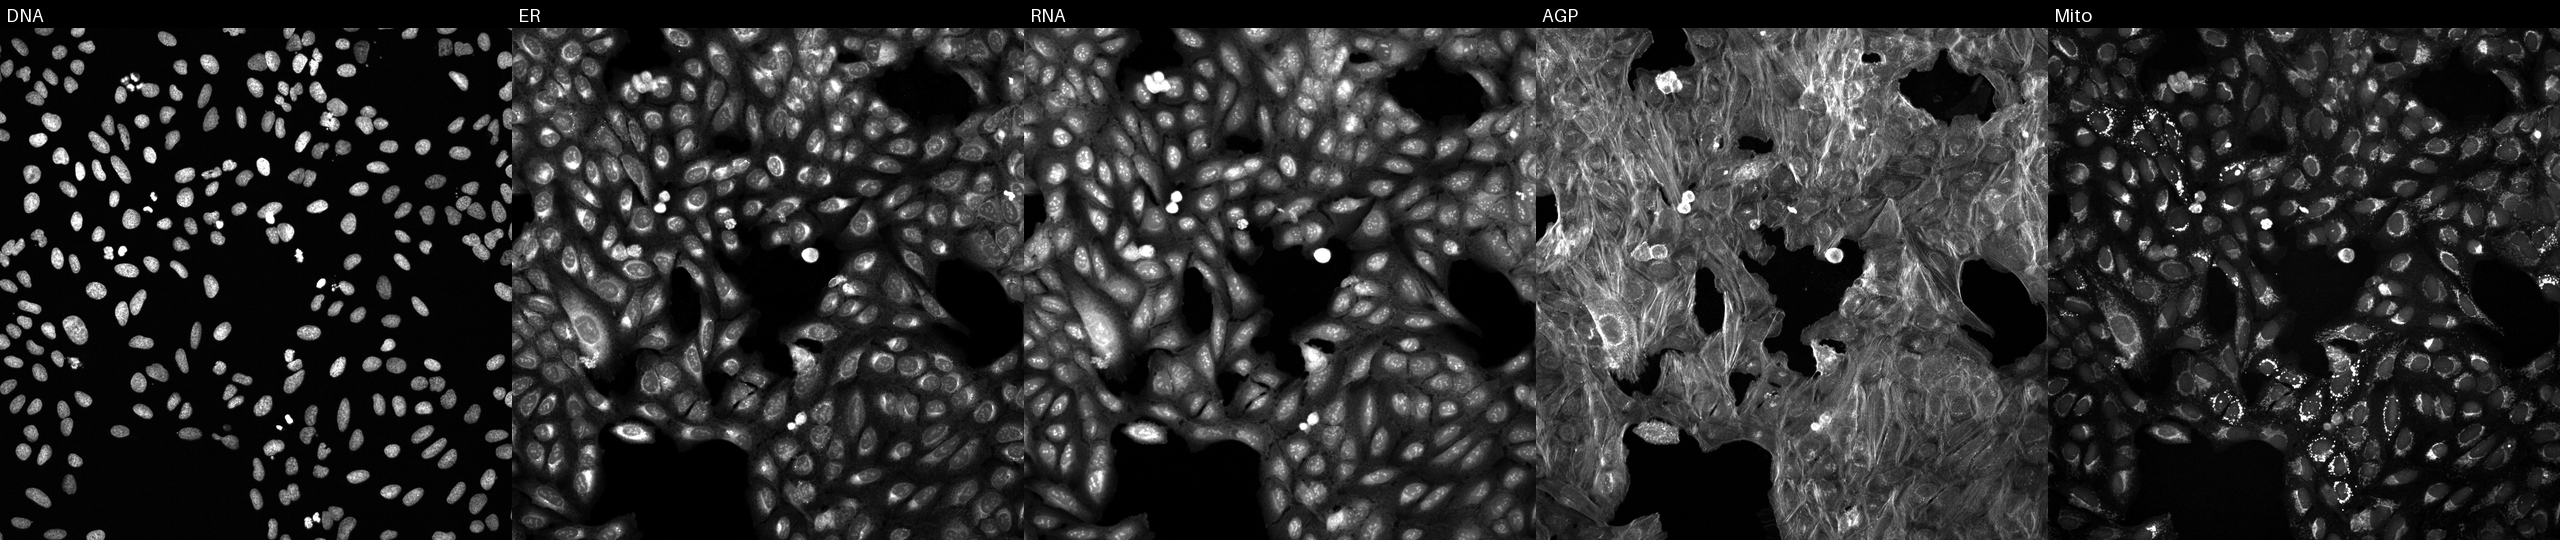
High-content fluorescence microscopy (Cell Painting). Cell line: U2OS. Perturbation: exposed to a small-molecule compound [SMILES: O=C1N=C2OC=C(C(=O)Nc3ccc(-n4cccn4)cc3)N2CCN1]. The five panels, left to right, show Hoechst 33342, concanavalin A, SYTO 14, phalloidin and WGA, MitoTracker.